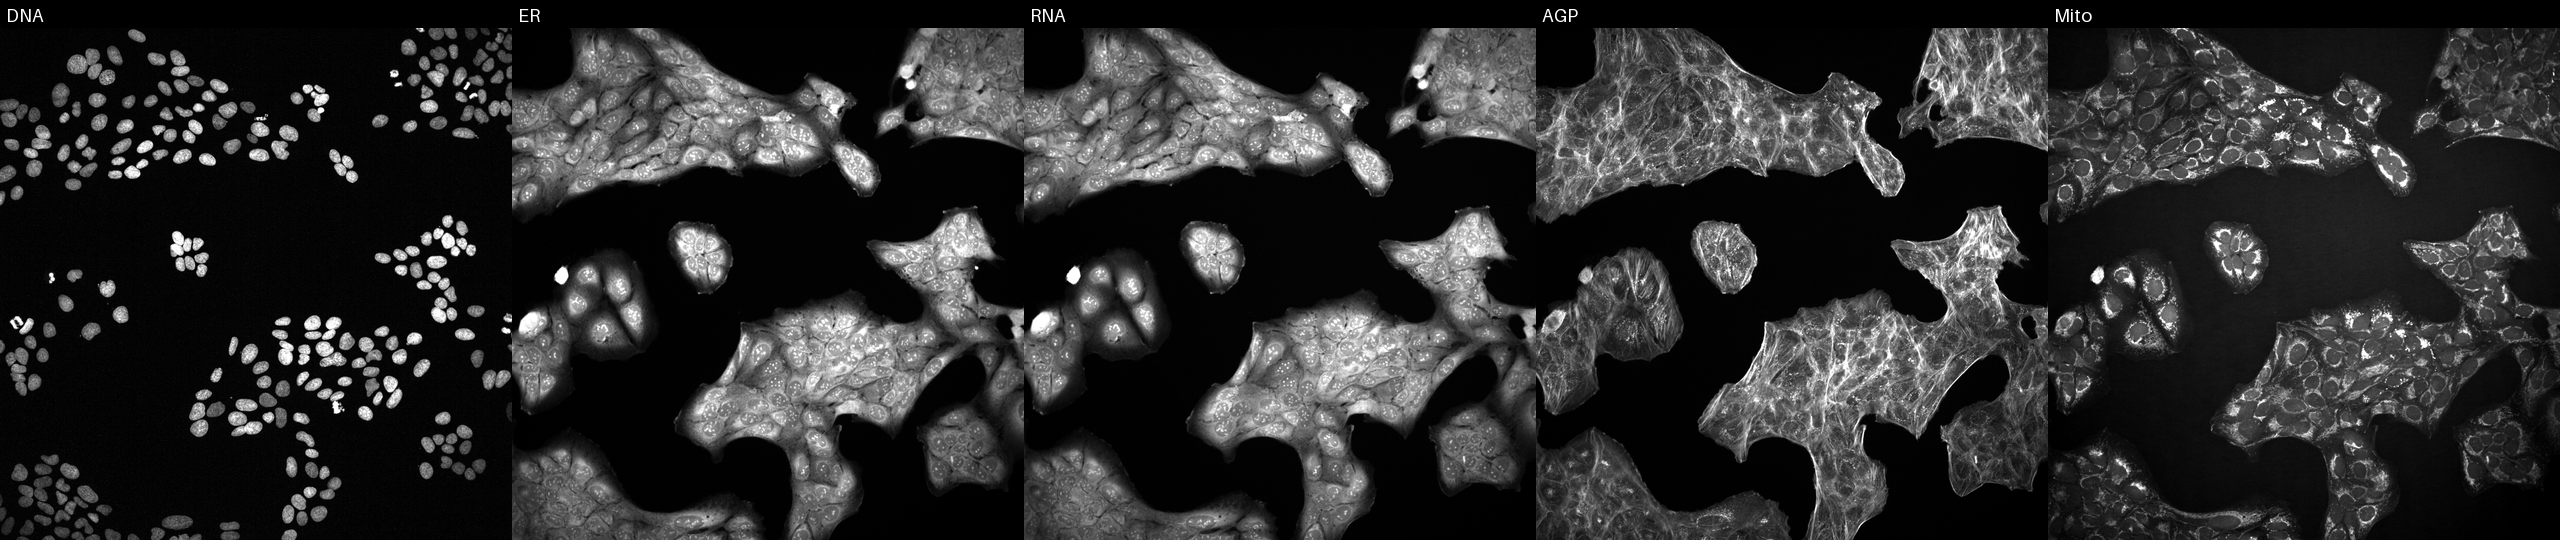
Channels (left→right): Hoechst 33342, concanavalin A, SYTO 14, phalloidin and WGA, MitoTracker. U2OS osteosarcoma cells treated with LY2109761 (positive-control compound) (JUMP id JCP2022_035095). Cell Painting assay, JUMP-CP dataset. Source 2, plate 1053601763, well E01.